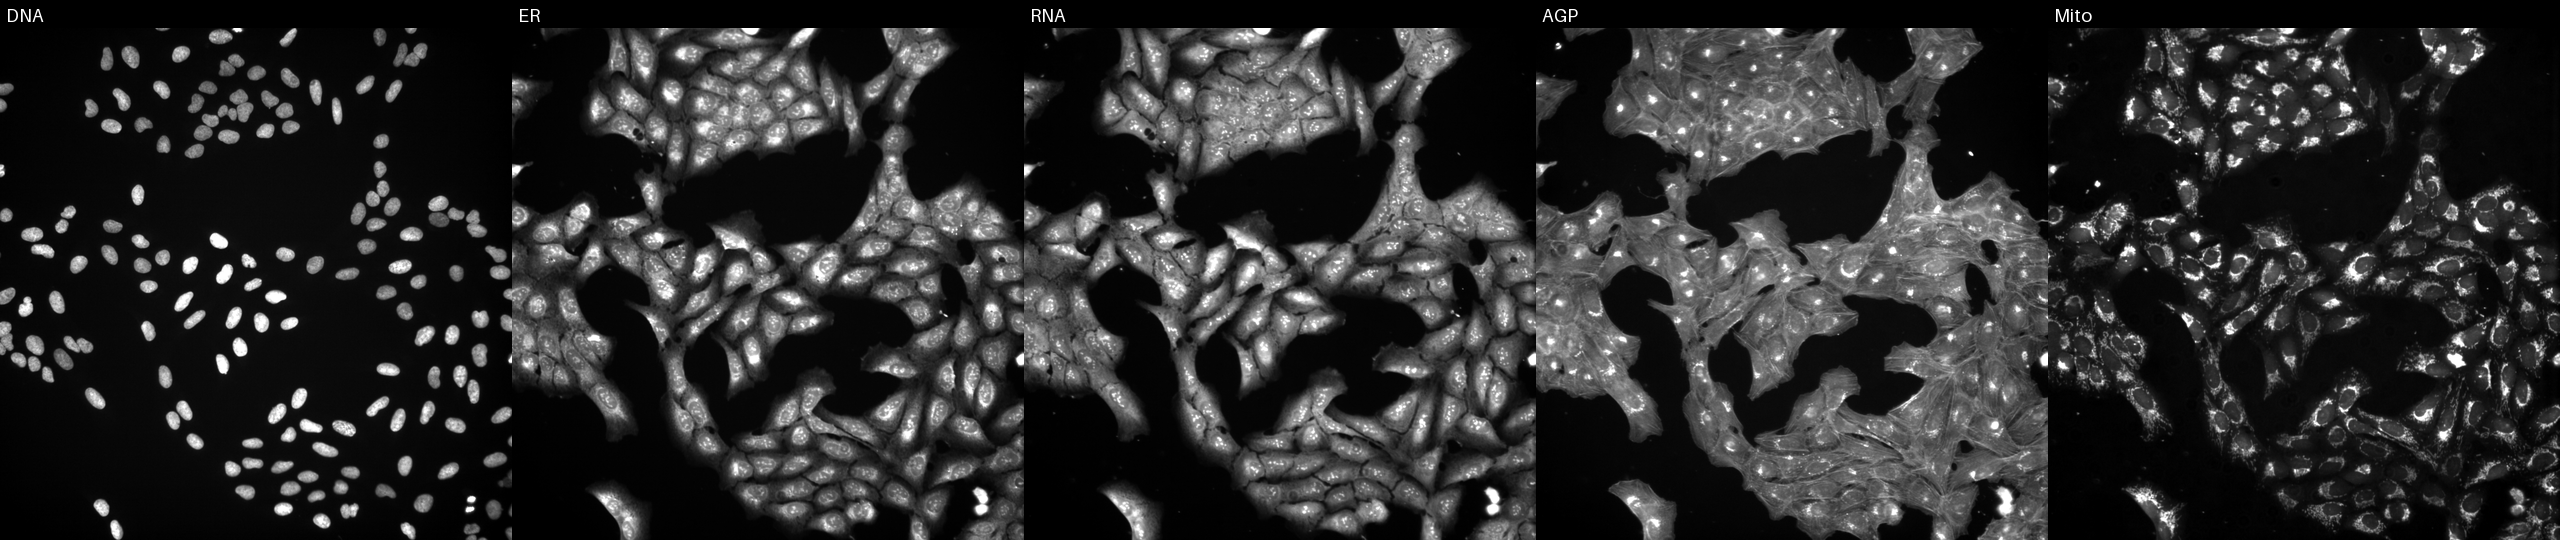
U2OS cells, Cell Painting assay, perturbed with a small-molecule compound (InChIKey KQWUWSTUYFLNBI-UHFFFAOYSA-N). Panels show, left to right, Hoechst 33342, concanavalin A, SYTO 14, phalloidin and WGA, MitoTracker. Each panel is percentile-stretched 16-bit fluorescence. Source 3, plate BR5867a3, well M09.